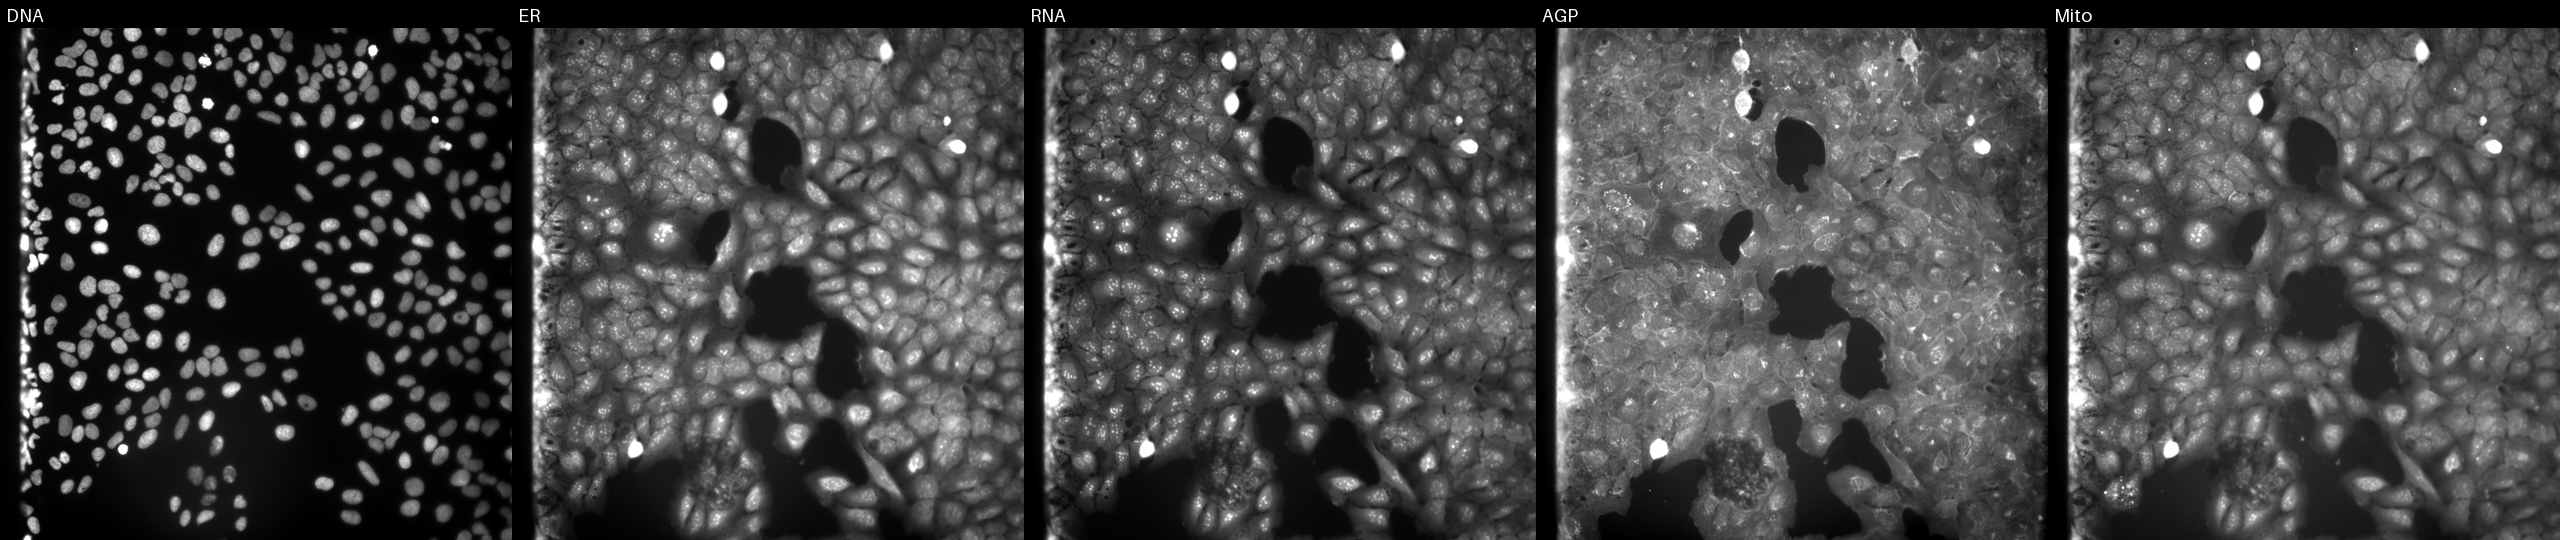
This image strip shows the five Cell Painting channels for a single field of U2OS cells treated with a small-molecule compound (JUMP id JCP2022_088386). Channels (left→right): DNA, ER, RNA, AGP, and Mito. Source 9, plate GR00003381, well E09.